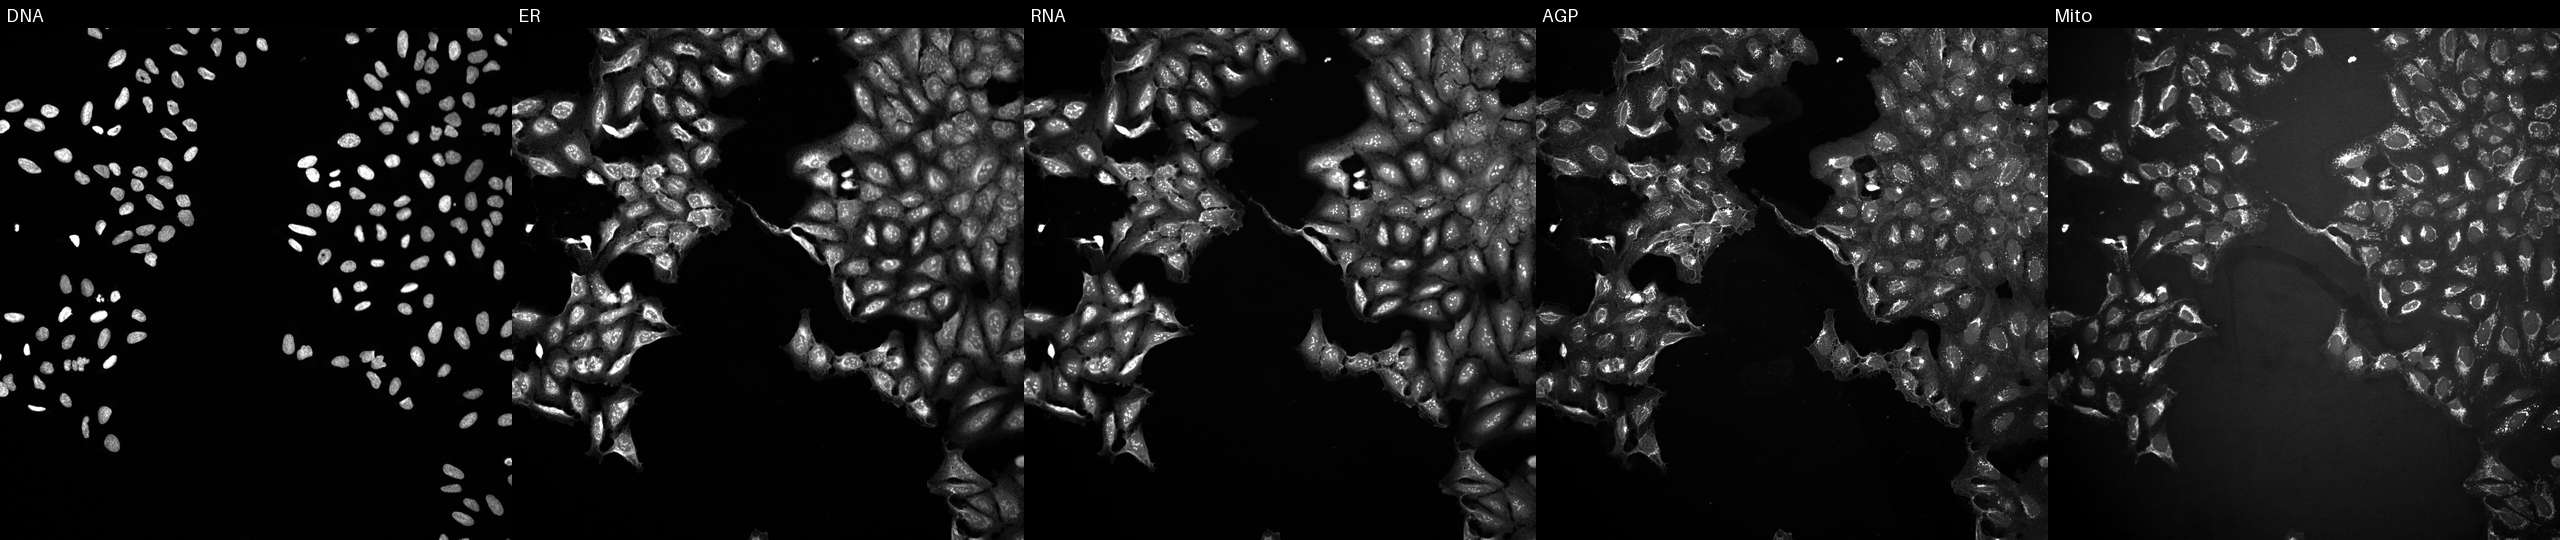
From left to right: DNA, ER, RNA, AGP, and Mito. U2OS osteosarcoma cells exposed to a small-molecule compound (InChIKey PKYKNPLSFOKASK-UHFFFAOYSA-N) (JUMP id JCP2022_069285). Cell Painting assay, JUMP-CP dataset.